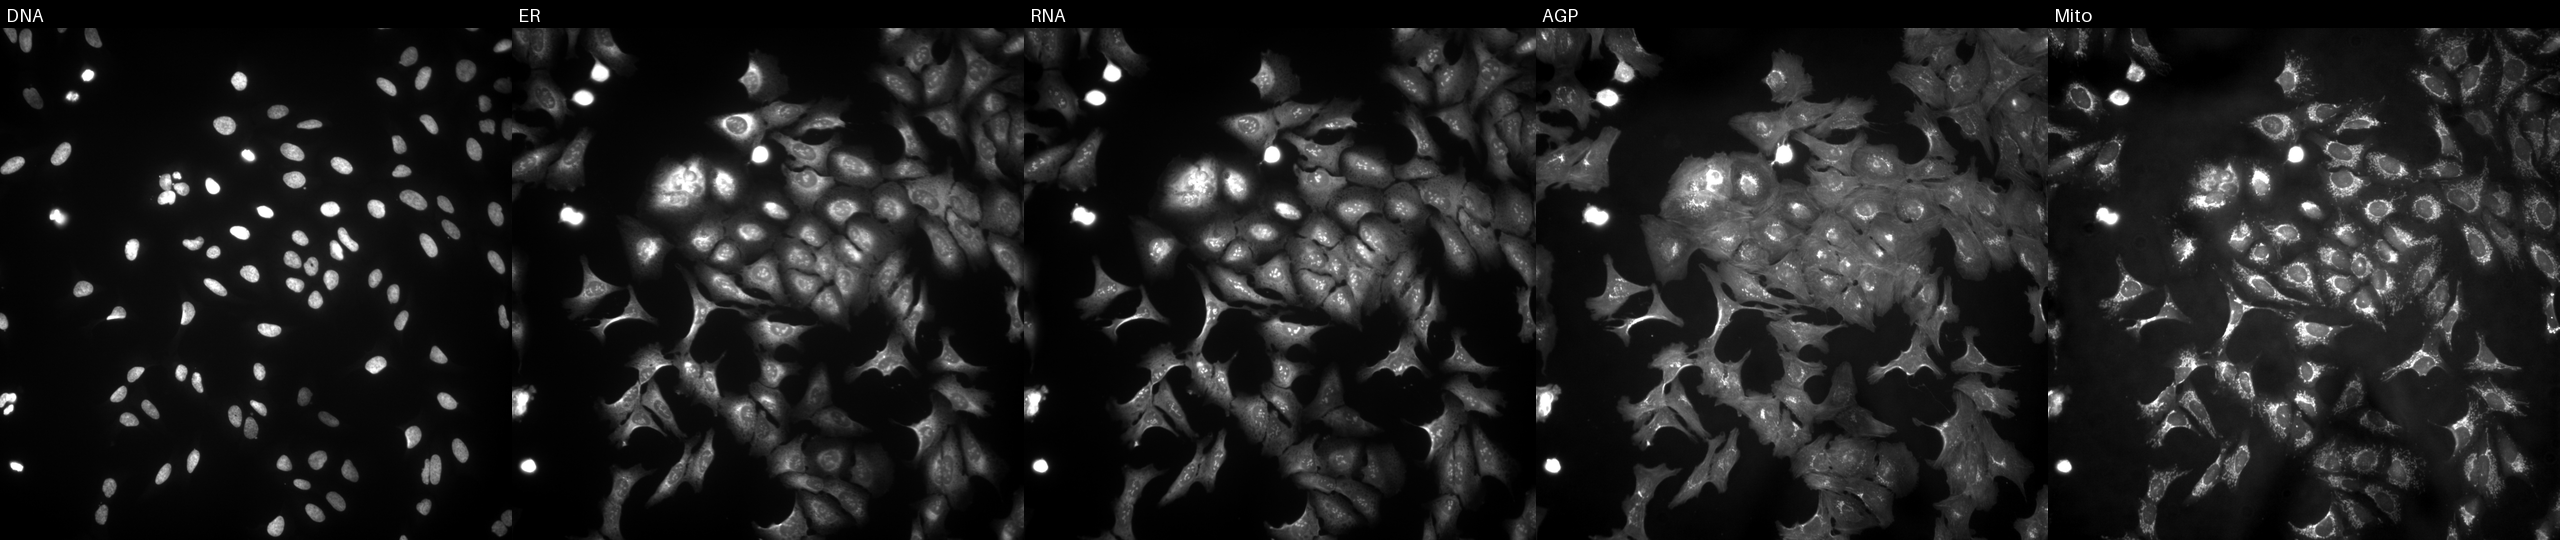
Five-channel Cell Painting image of U2OS cells transduced with an ORF construct for ENTPD5. The five panels, left to right, show Hoechst 33342, concanavalin A, SYTO 14, phalloidin and WGA, MitoTracker.